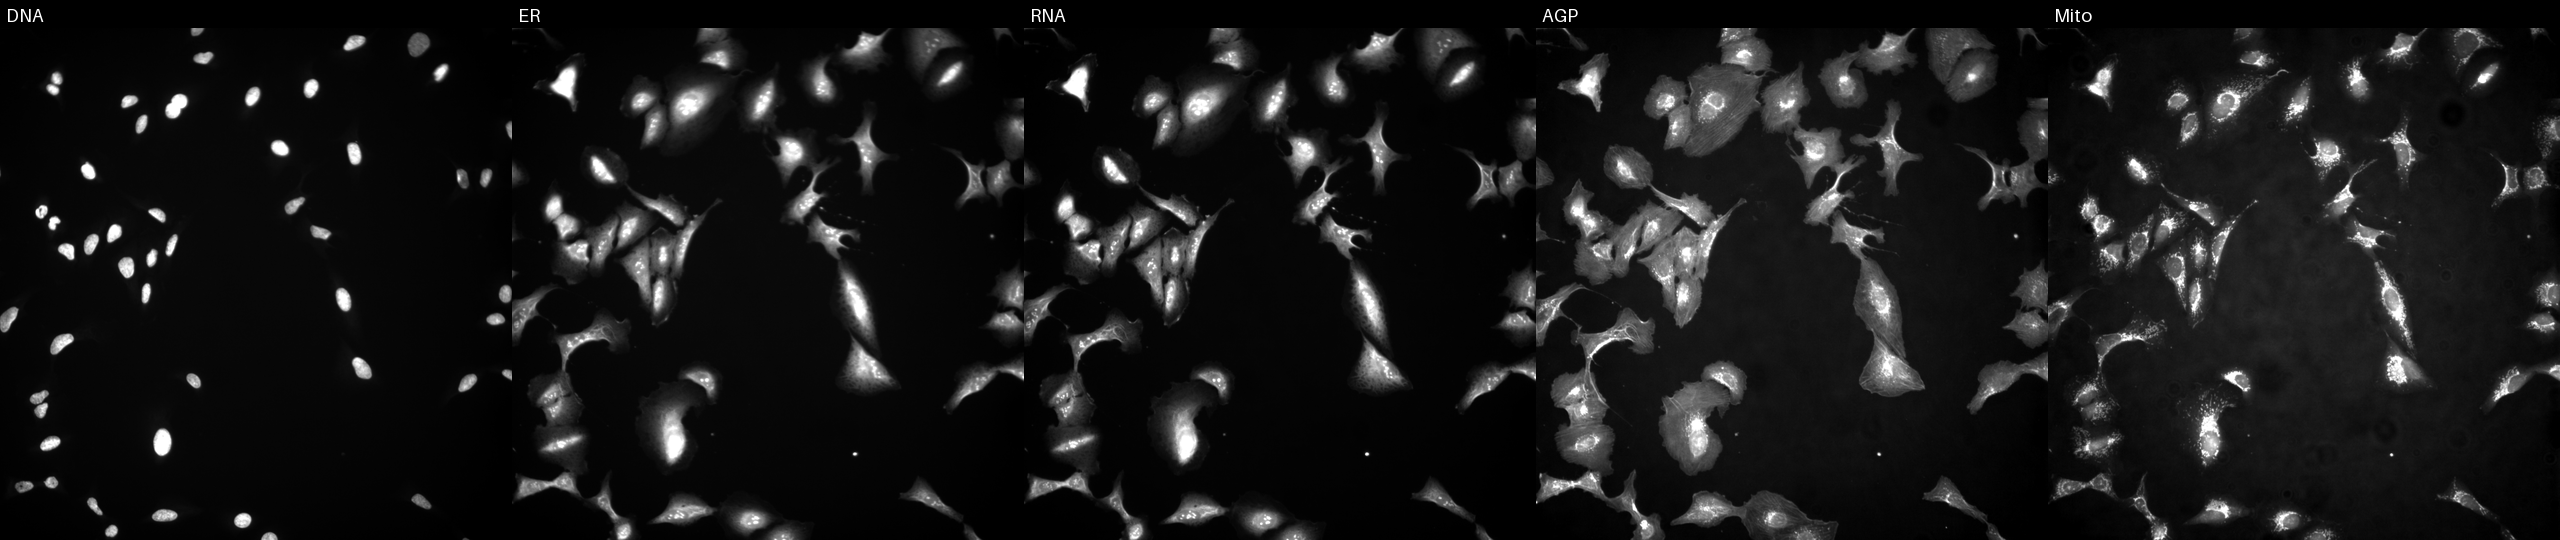
The five panels, left to right, show DNA (nuclei); ER (endoplasmic reticulum); RNA (nucleoli and cytoplasmic RNA); AGP (actin cytoskeleton, Golgi, and plasma membrane); Mito (mitochondria). U2OS osteosarcoma cells overexpressing MTF2 via ORF transduction (JUMP id JCP2022_902520). Cell Painting assay, JUMP-CP dataset. Source 4, plate BR00117035, well F12.